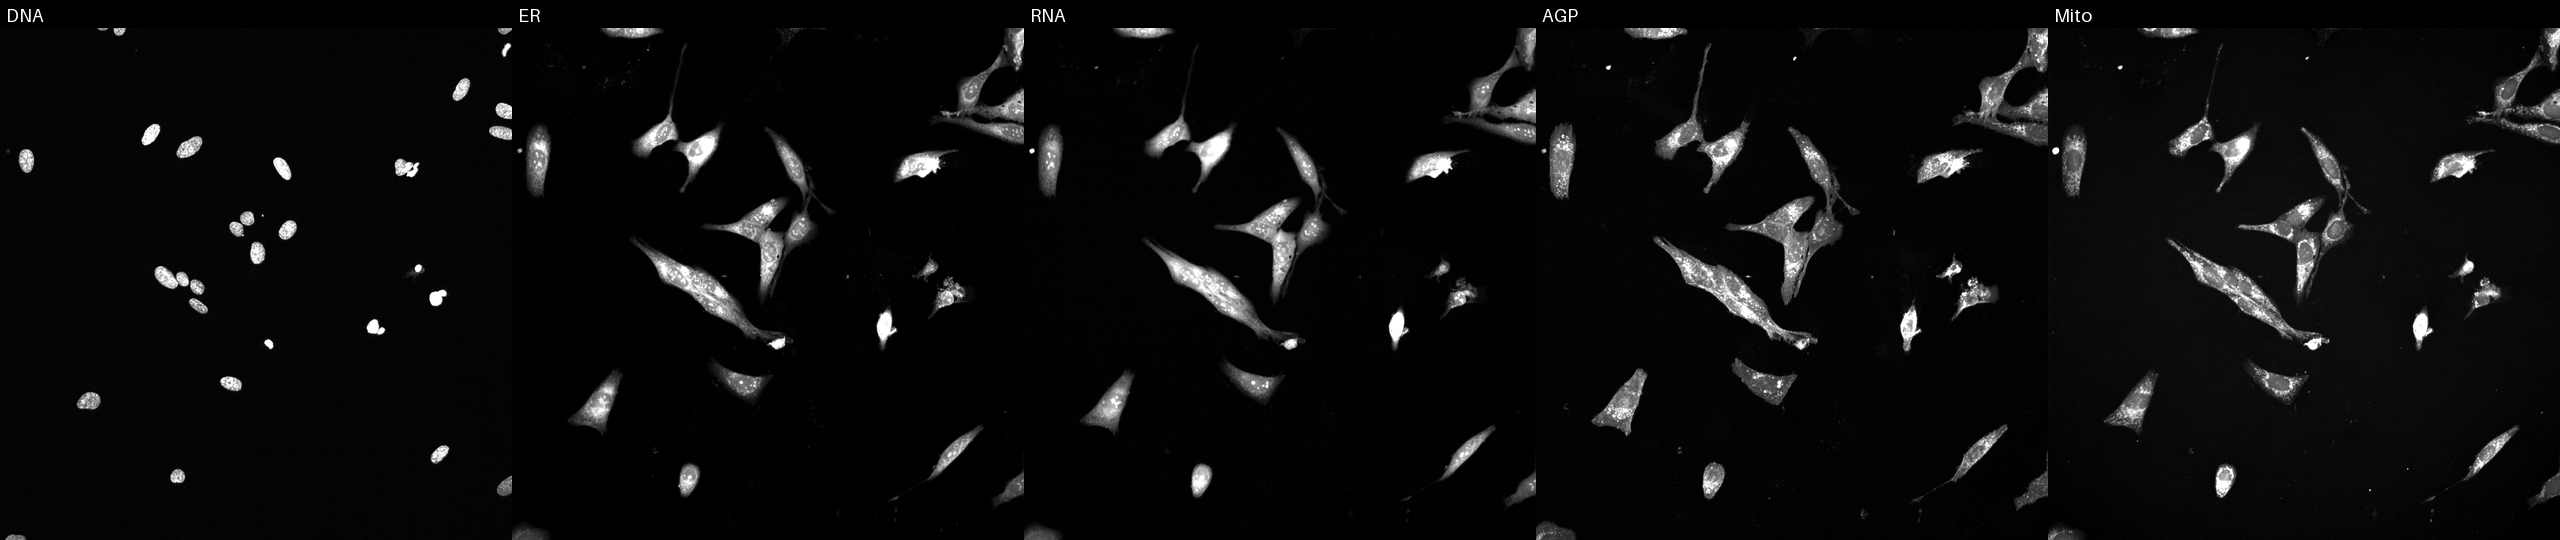
From left to right: Hoechst 33342, concanavalin A, SYTO 14, phalloidin and WGA, MitoTracker. U2OS osteosarcoma cells exposed to a small-molecule compound (InChIKey BBDGBGOVJPEFBT-UHFFFAOYSA-N) [SMILES: c1cc(-c2cnn3cc(-c4ccc(N5CCNCC5)cc4)cnc23)c2cccnc2c1] (JUMP id JCP2022_005163). Cell Painting assay, JUMP-CP dataset. Source 6, plate 110000293093, well I01.